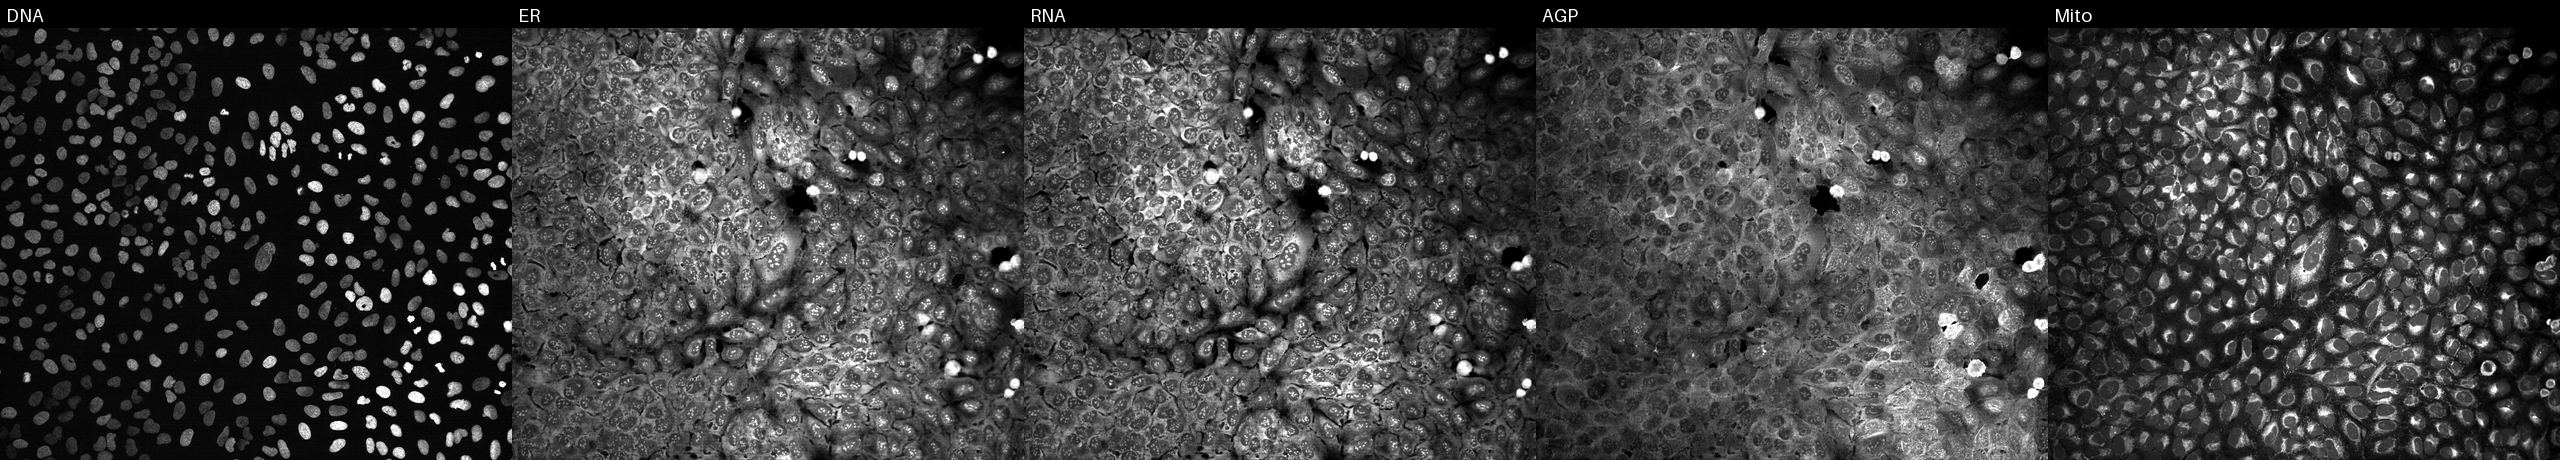
U2OS cells, Cell Painting assay, with ARHGEF6 knocked out by CRISPR (JUMP id JCP2022_800572). The five panels, left to right, show DNA, ER, RNA, AGP, and Mito. Each panel is percentile-stretched 16-bit fluorescence. Source 13, plate CP-CC9-R3-01, well H04.